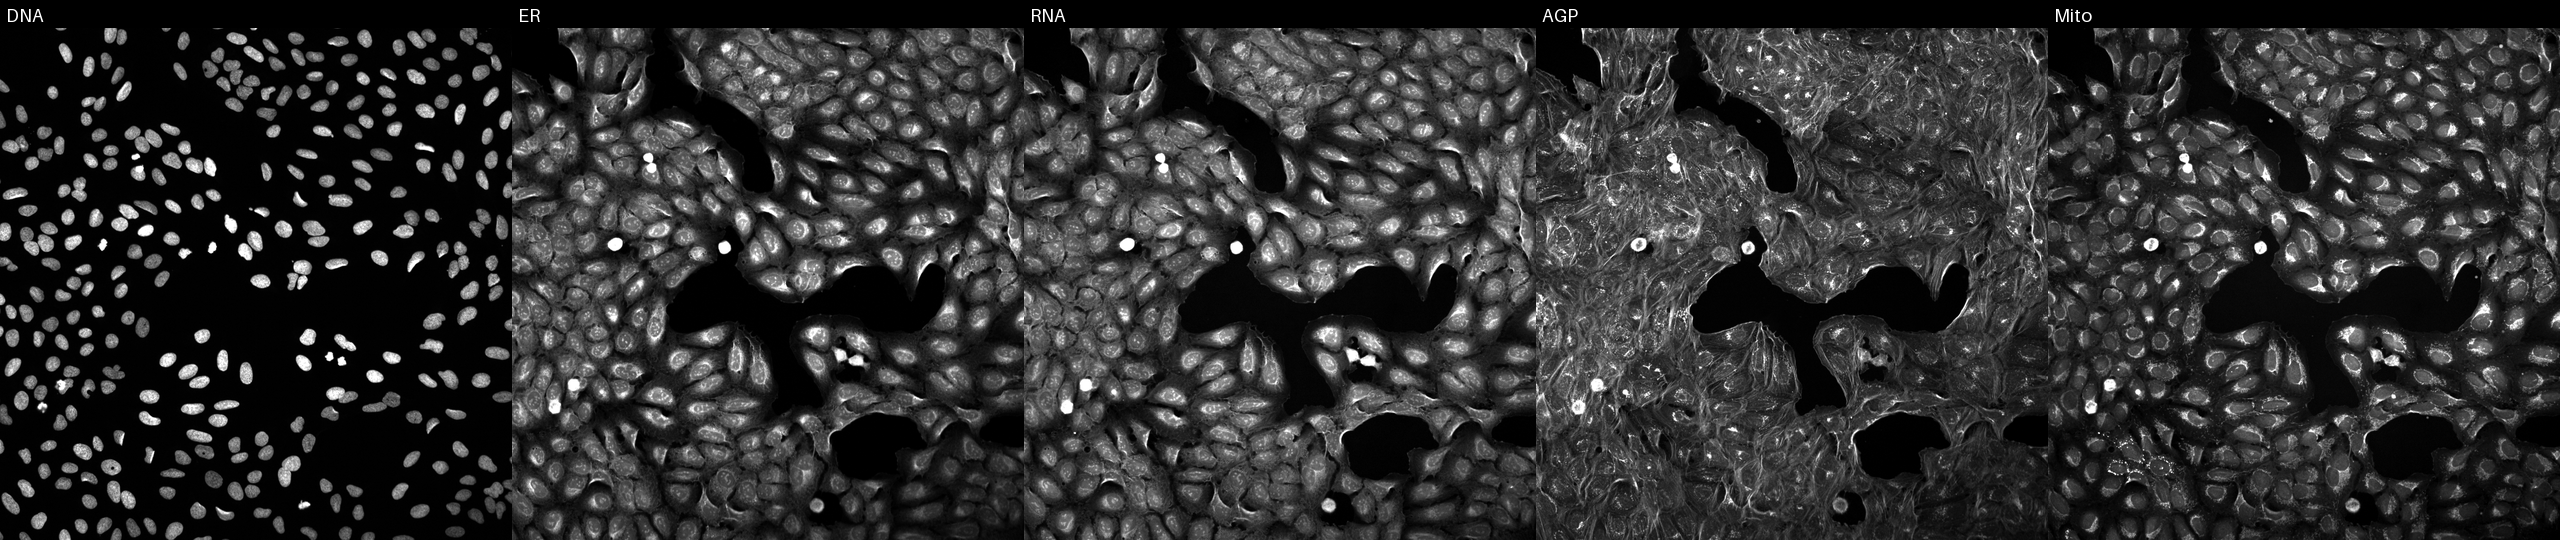
U2OS cells, Cell Painting assay, exposed to a small-molecule compound (InChIKey IKENVDNFQMCRTR-UHFFFAOYSA-N) (JUMP id JCP2022_035570). The five panels, left to right, show DNA (nuclei); ER (endoplasmic reticulum); RNA (nucleoli and cytoplasmic RNA); AGP (actin cytoskeleton, Golgi, and plasma membrane); Mito (mitochondria). Each panel is percentile-stretched 16-bit fluorescence.